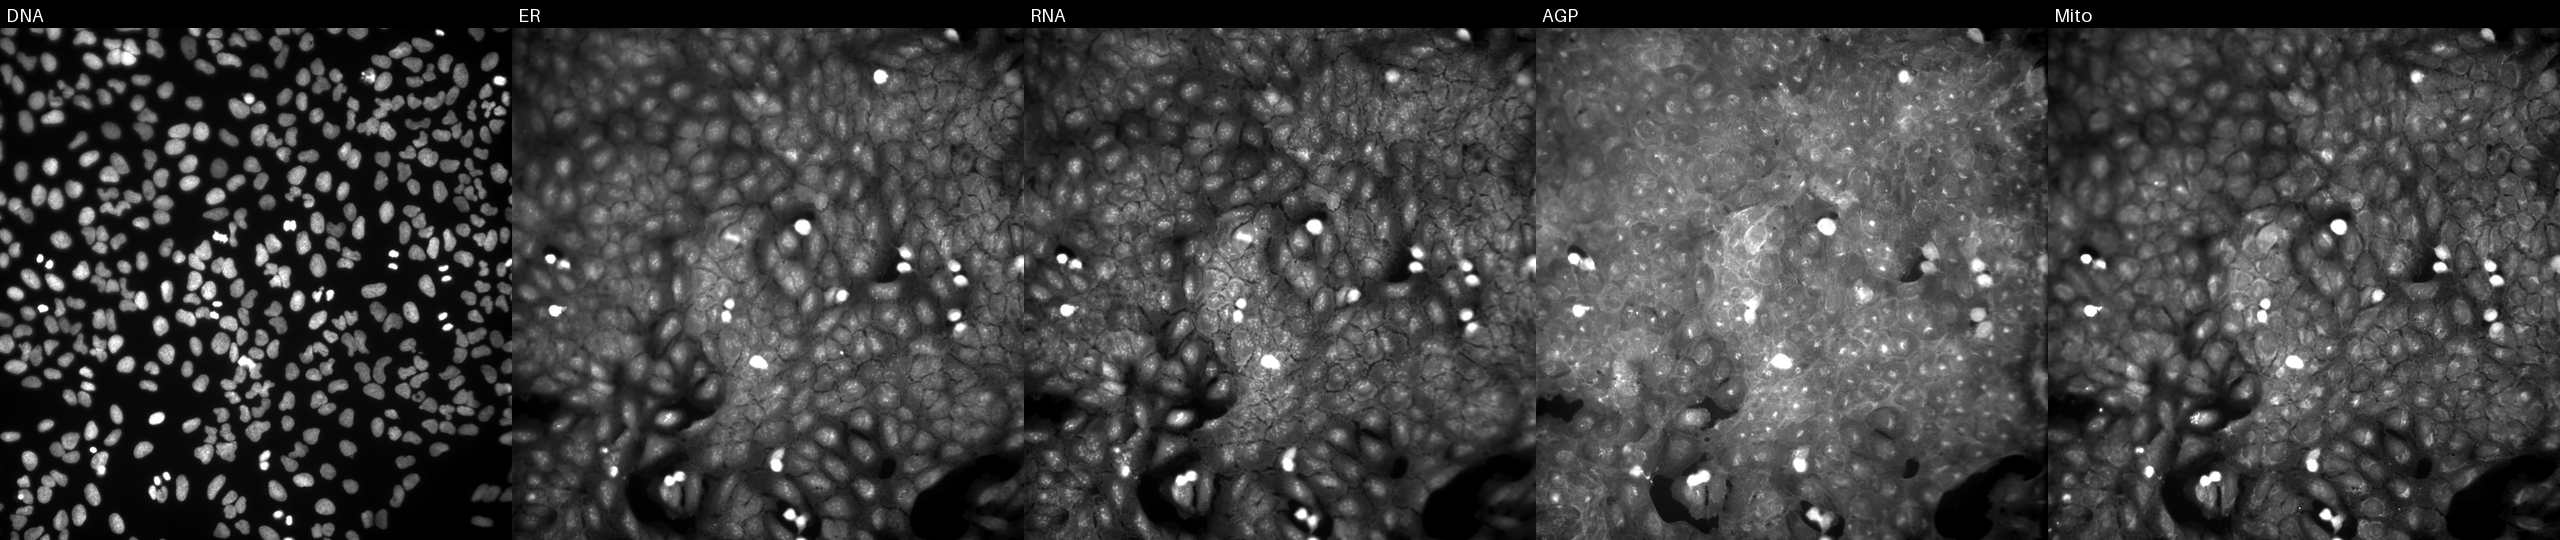
The five panels, left to right, show DNA, ER, RNA, AGP, and Mito. U2OS osteosarcoma cells exposed to DMSO alone as a negative control (JUMP id JCP2022_033924). Cell Painting assay, JUMP-CP dataset.